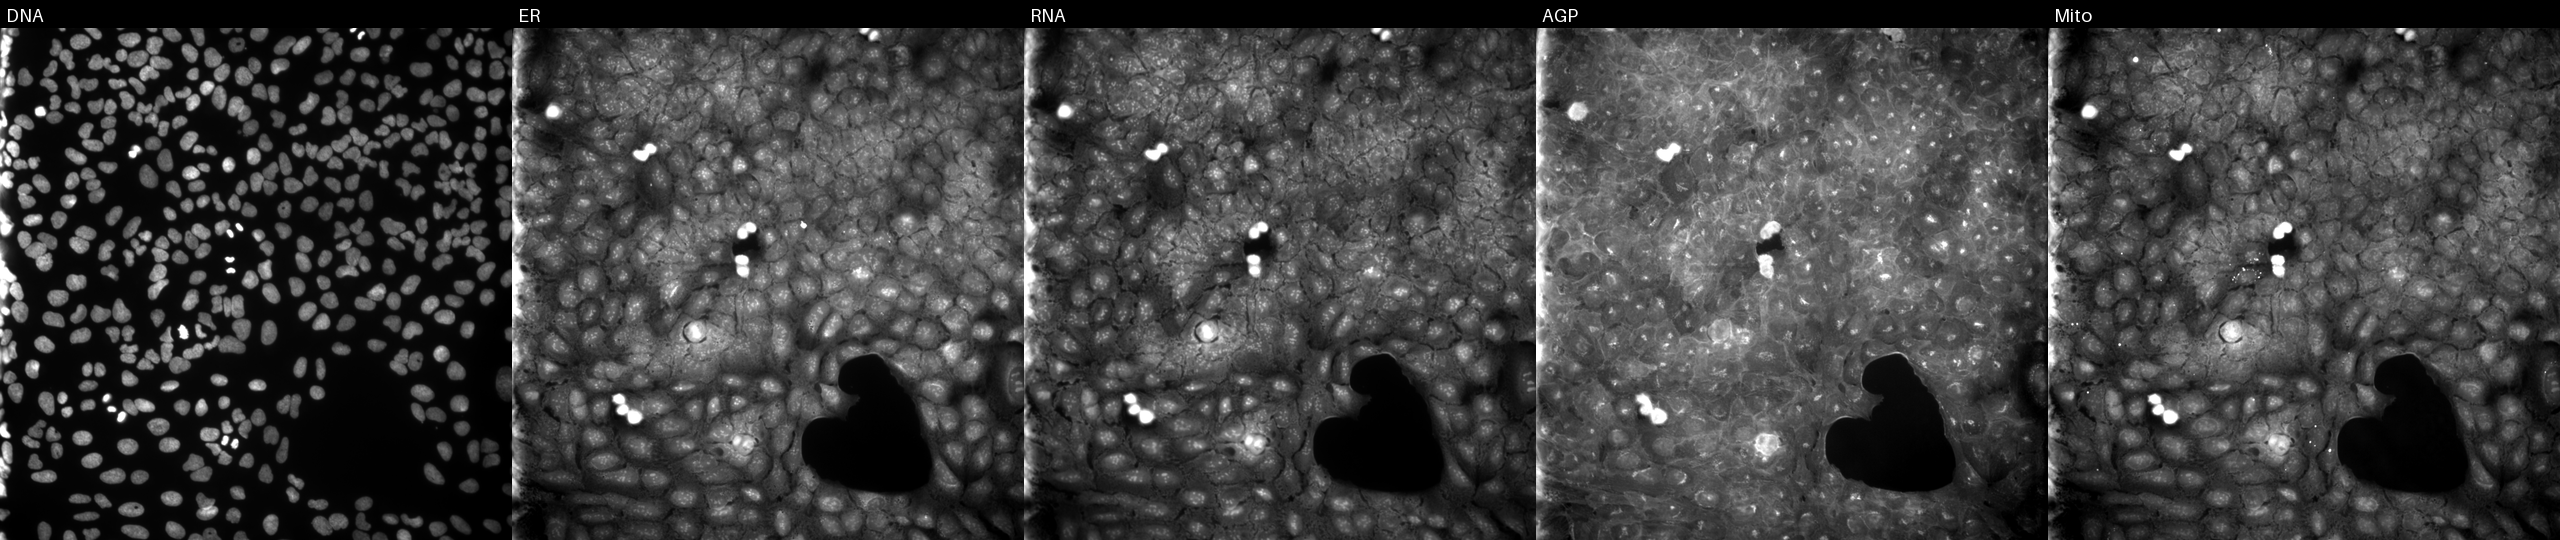
Panels show, left to right, DNA, ER, RNA, AGP, and Mito. U2OS osteosarcoma cells exposed to a small-molecule compound (InChIKey PHAJRNLHWLJQLC-UHFFFAOYSA-N) (JUMP id JCP2022_068540). Cell Painting assay, JUMP-CP dataset.